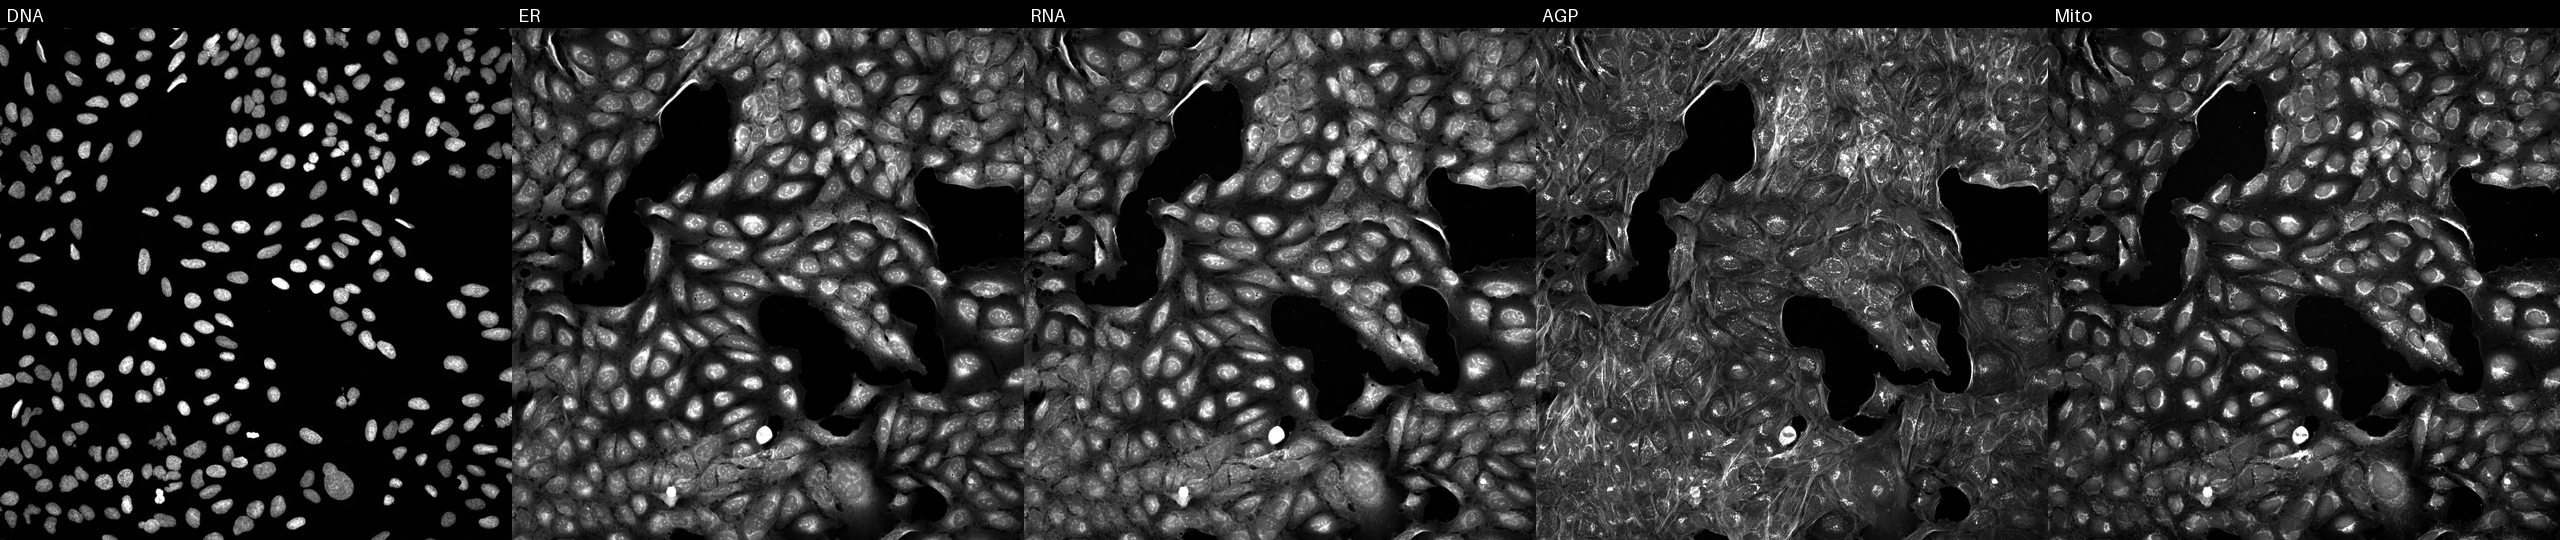
U2OS cells, Cell Painting assay, treated with a small-molecule compound (InChIKey HIMSCEBQEVPWSN-UHFFFAOYSA-N) (JUMP id JCP2022_030430). Channels (left→right): DNA, ER, RNA, AGP, and Mito. Each panel is percentile-stretched 16-bit fluorescence.